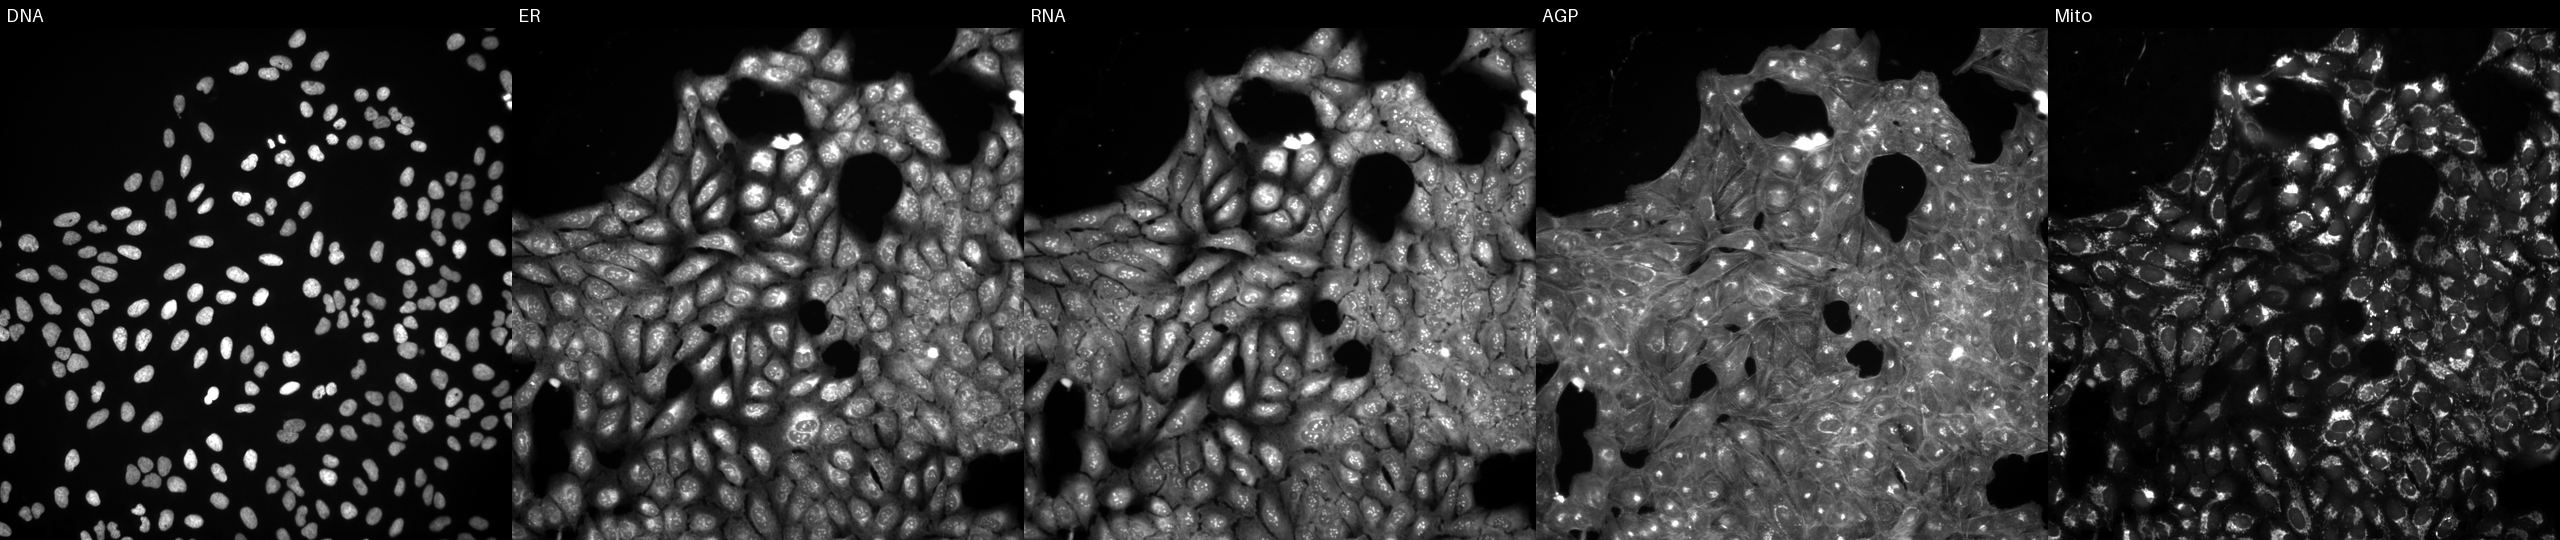
JUMP Cell Painting — COMPOUND plate. U2OS cells exposed to DMSO alone as a negative control (JUMP id JCP2022_033924). From left to right: DNA, ER, RNA, AGP, and Mito. Source 3, plate BR5867b3, well H02.